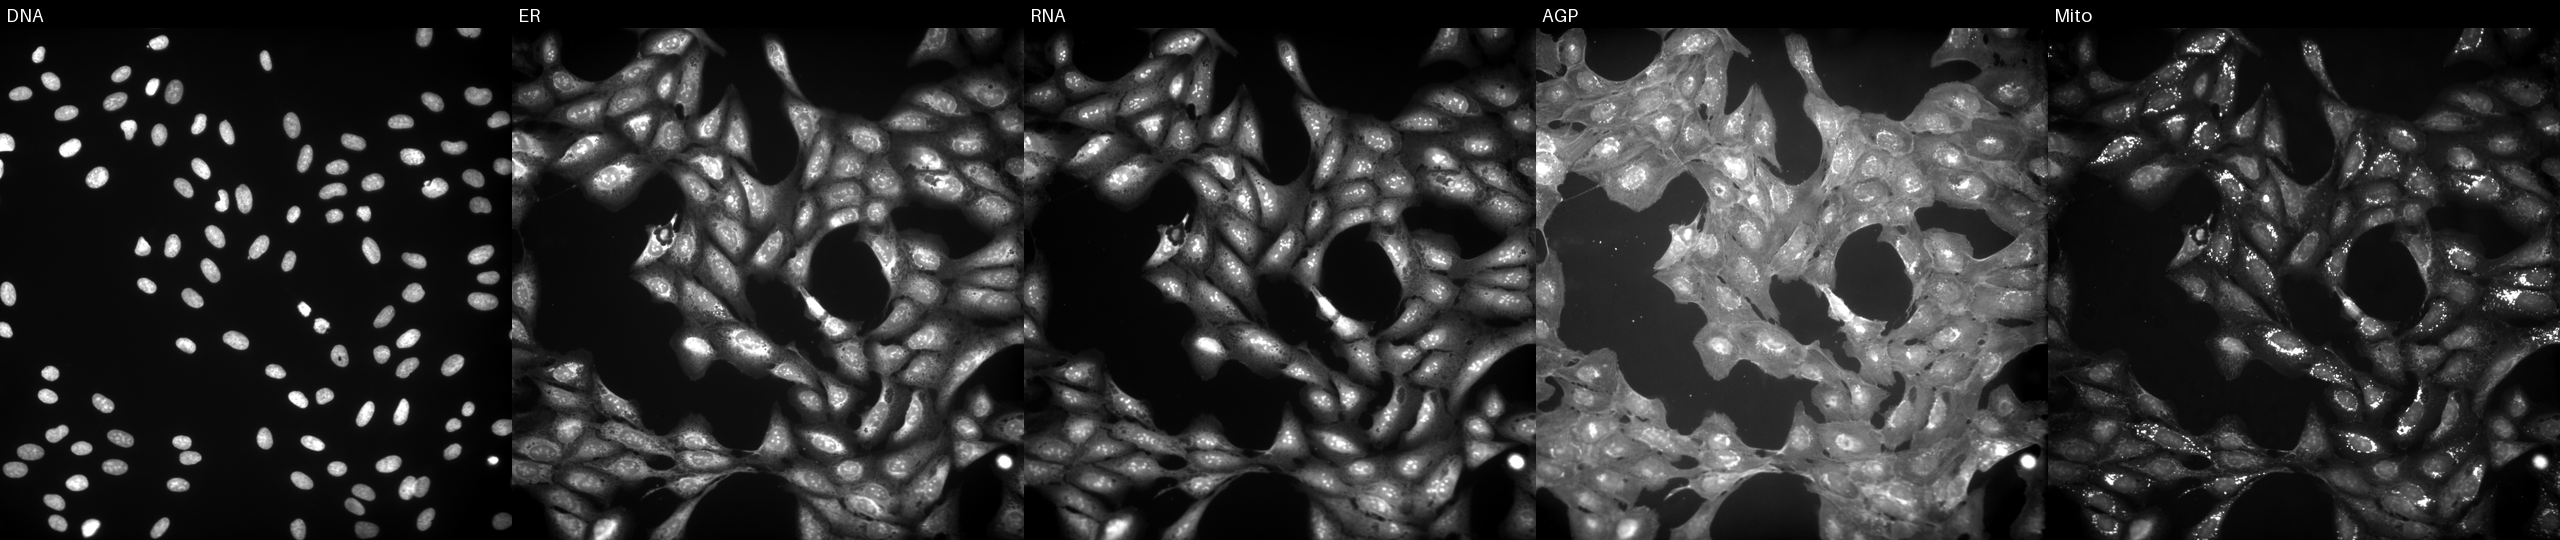
The five panels, left to right, show Hoechst 33342, concanavalin A, SYTO 14, phalloidin and WGA, MitoTracker. U2OS osteosarcoma cells perturbed with a small-molecule compound (InChIKey OGOXQDKTBGYXDB-UHFFFAOYSA-N) [SMILES: CC(=O)NC(c1ccccc1)c1cc(Cl)c2cccnc2c1O]. Cell Painting assay, JUMP-CP dataset. Source 9, plate GR00003381, well AA20.